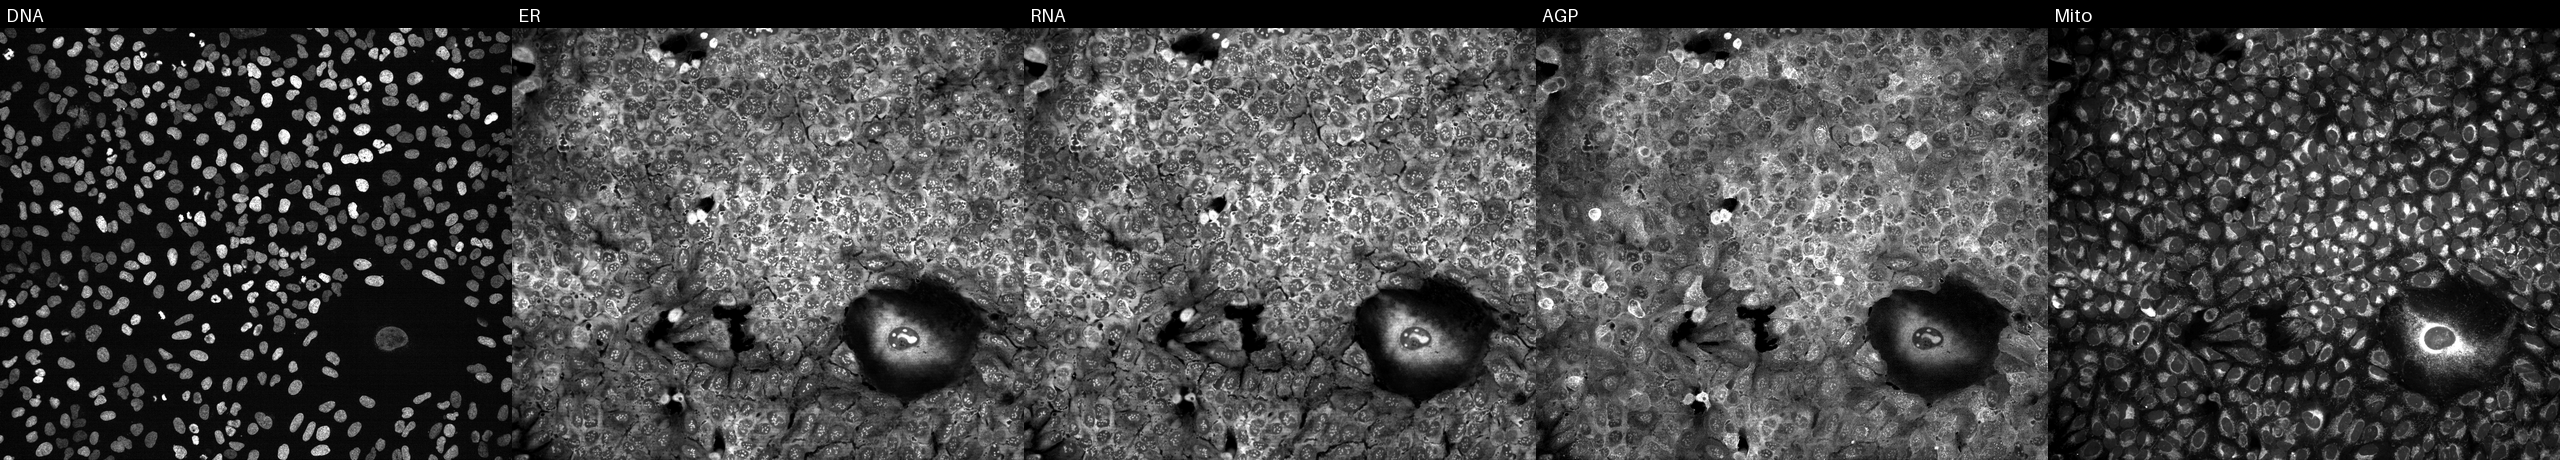
High-content fluorescence microscopy (Cell Painting). Cell line: U2OS. Perturbation: CRISPR-edited to disrupt HAVCR2. Channels (left→right): DNA, ER, RNA, AGP, and Mito.